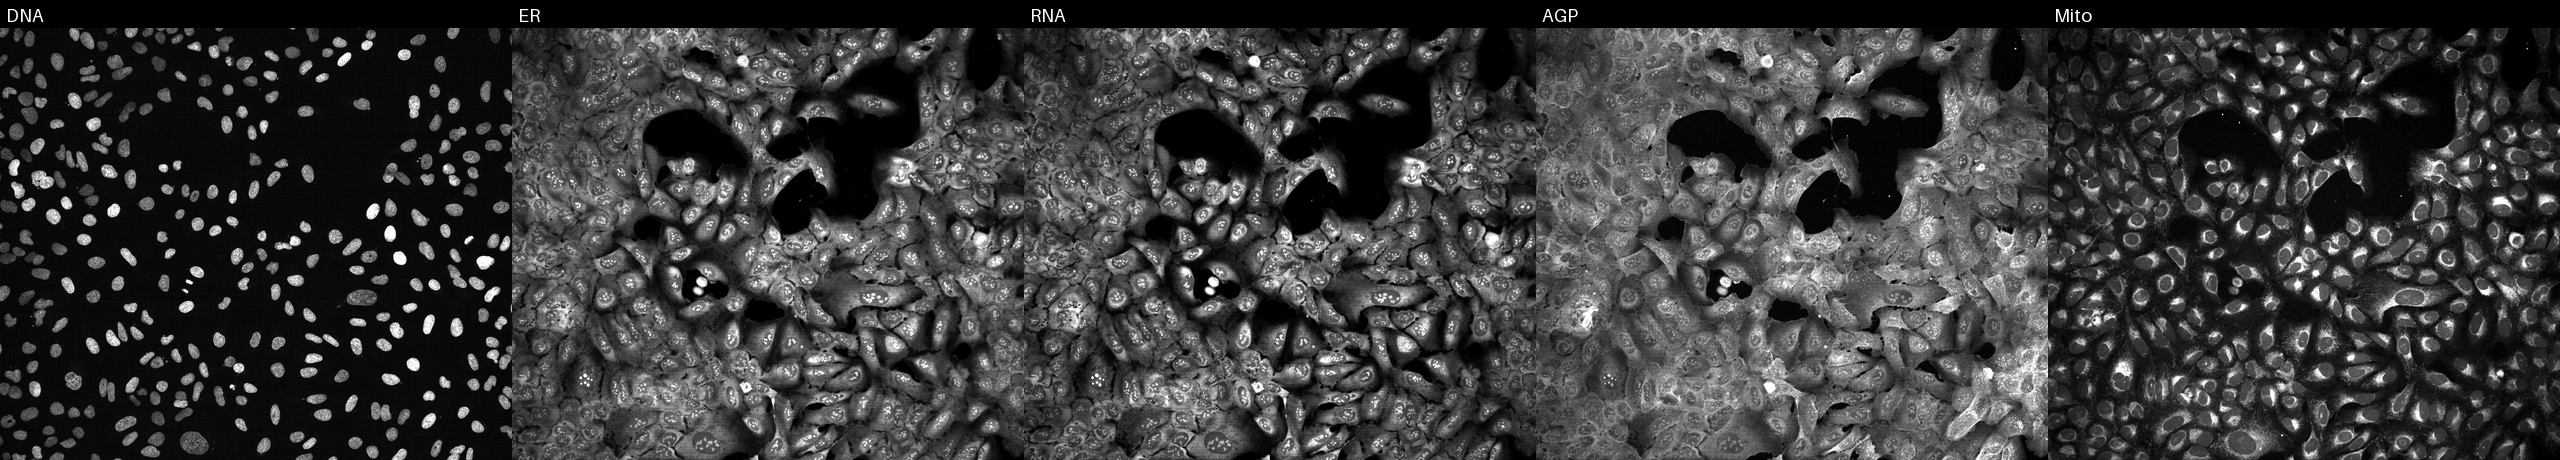
Five-channel Cell Painting image of U2OS cells with KRAS knocked out by CRISPR (JUMP id JCP2022_803753). Panels show, left to right, Hoechst 33342, concanavalin A, SYTO 14, phalloidin and WGA, MitoTracker.